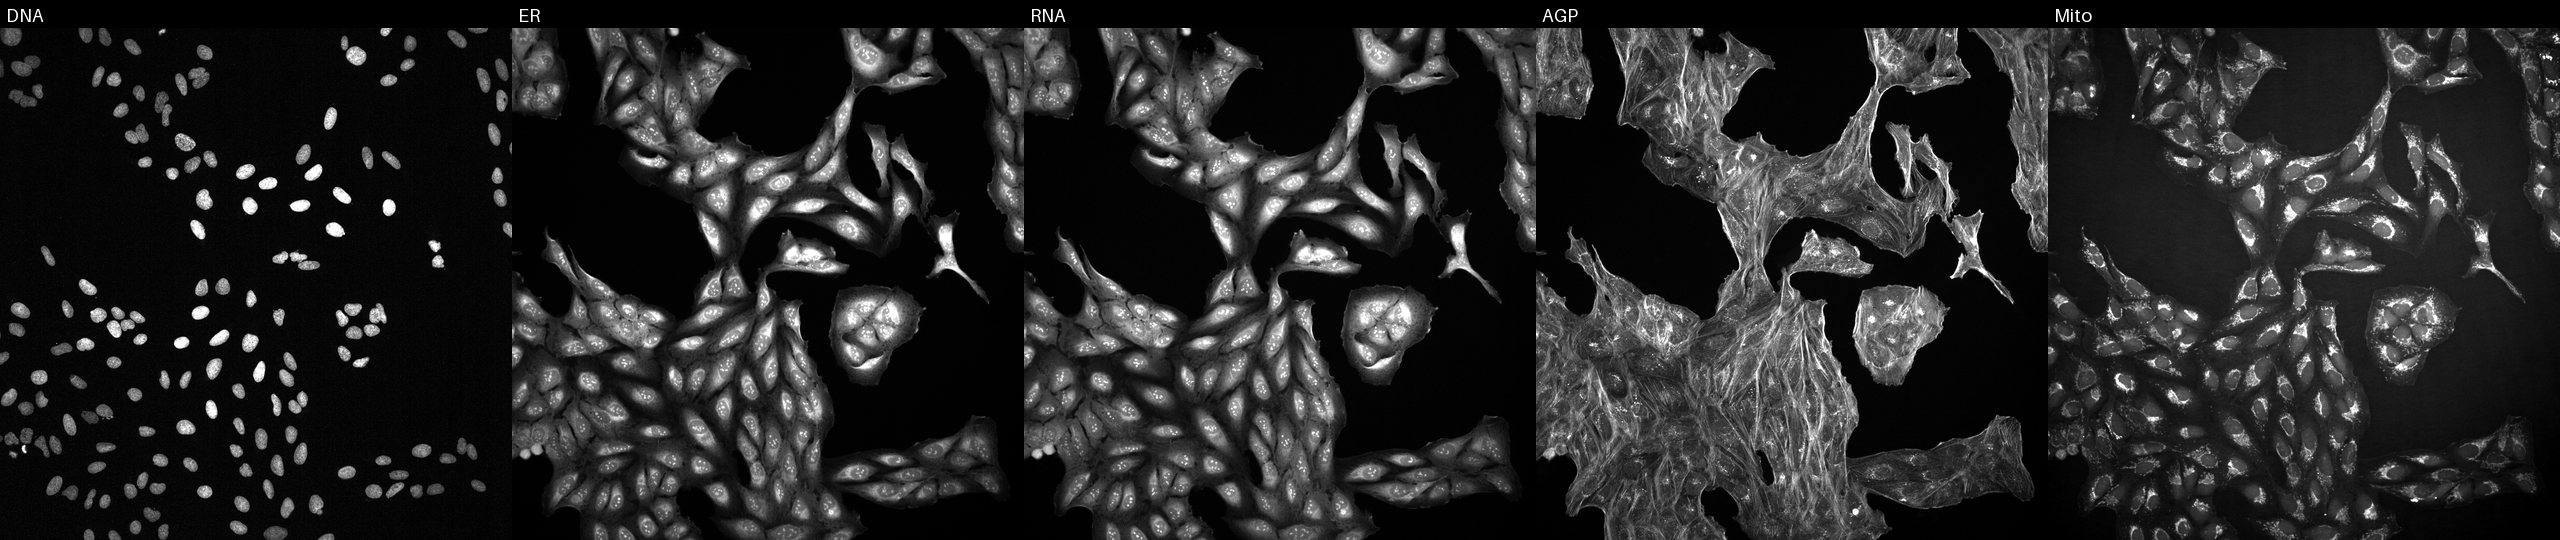
JUMP Cell Painting — TARGET2 plate. U2OS cells exposed to a small-molecule compound (JUMP id JCP2022_093678). The five panels, left to right, show DNA, ER, RNA, AGP, and Mito.